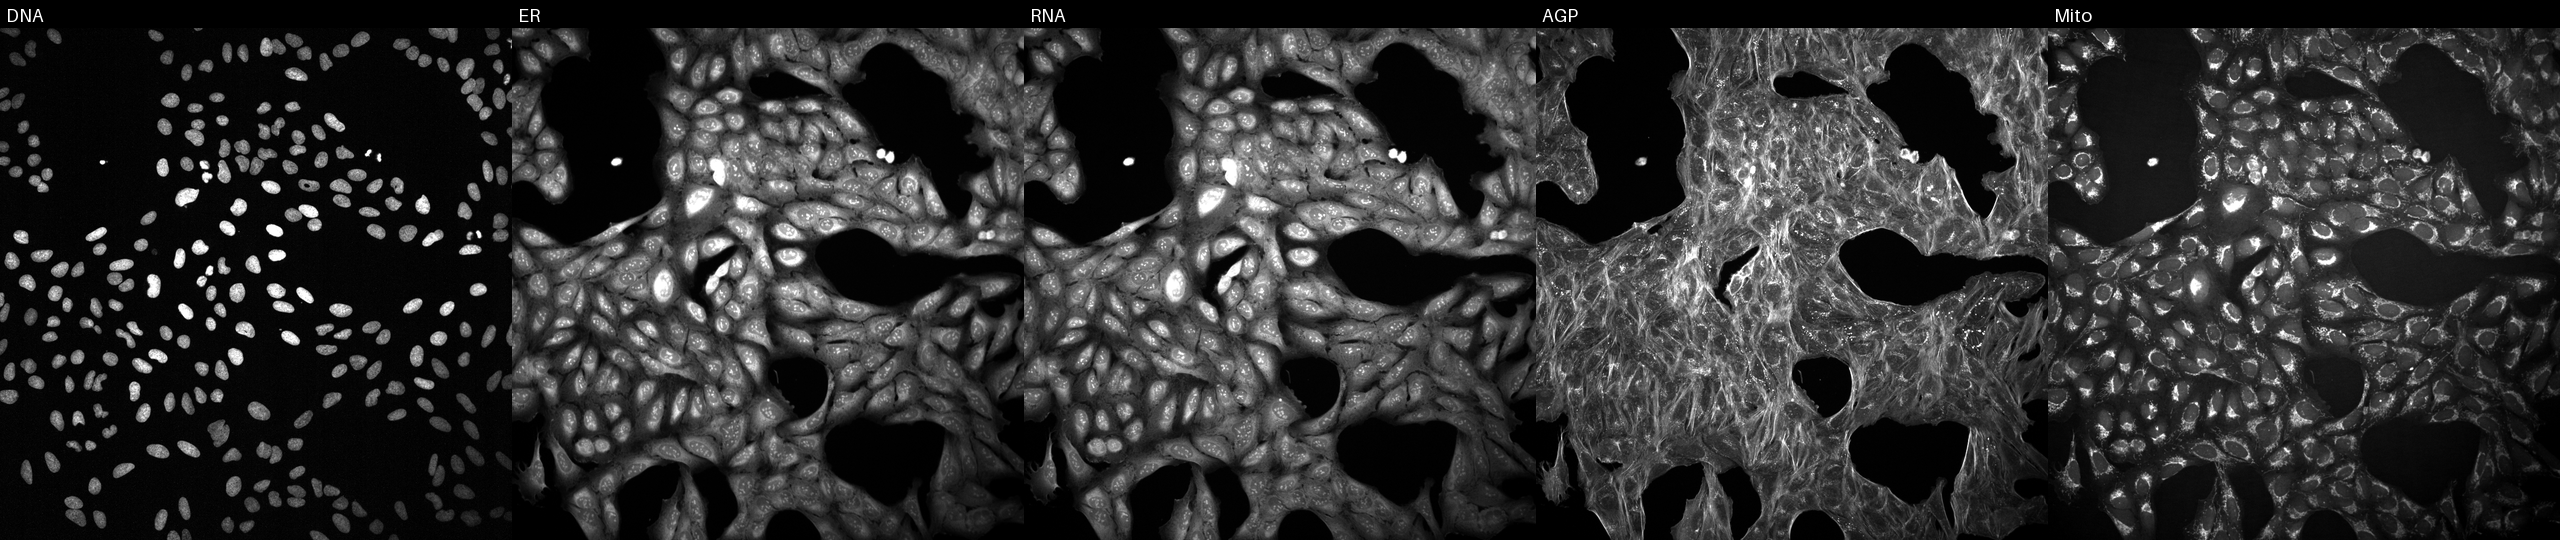
JUMP Cell Painting — COMPOUND plate. U2OS cells perturbed with a small-molecule compound (InChIKey VKZYXRMRLDXQIT-UHFFFAOYSA-N) (JUMP id JCP2022_094665). Panels show, left to right, DNA (nuclei); ER (endoplasmic reticulum); RNA (nucleoli and cytoplasmic RNA); AGP (actin cytoskeleton, Golgi, and plasma membrane); Mito (mitochondria). Source 2, plate 1053601763, well C22.